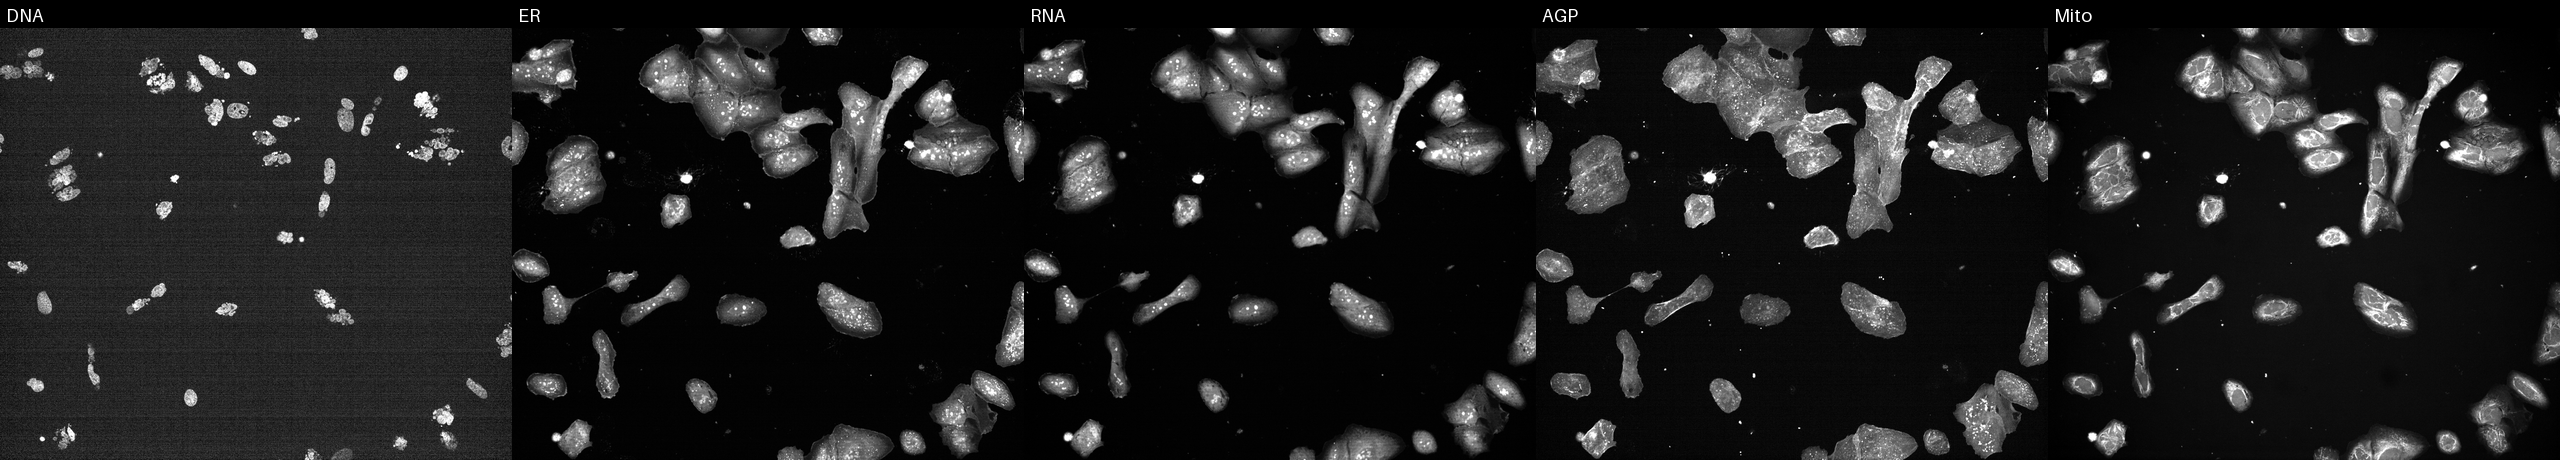
Channels (left→right): DNA, ER, RNA, AGP, and Mito. U2OS osteosarcoma cells exposed to a small-molecule compound (JUMP id JCP2022_076573). Cell Painting assay, JUMP-CP dataset.